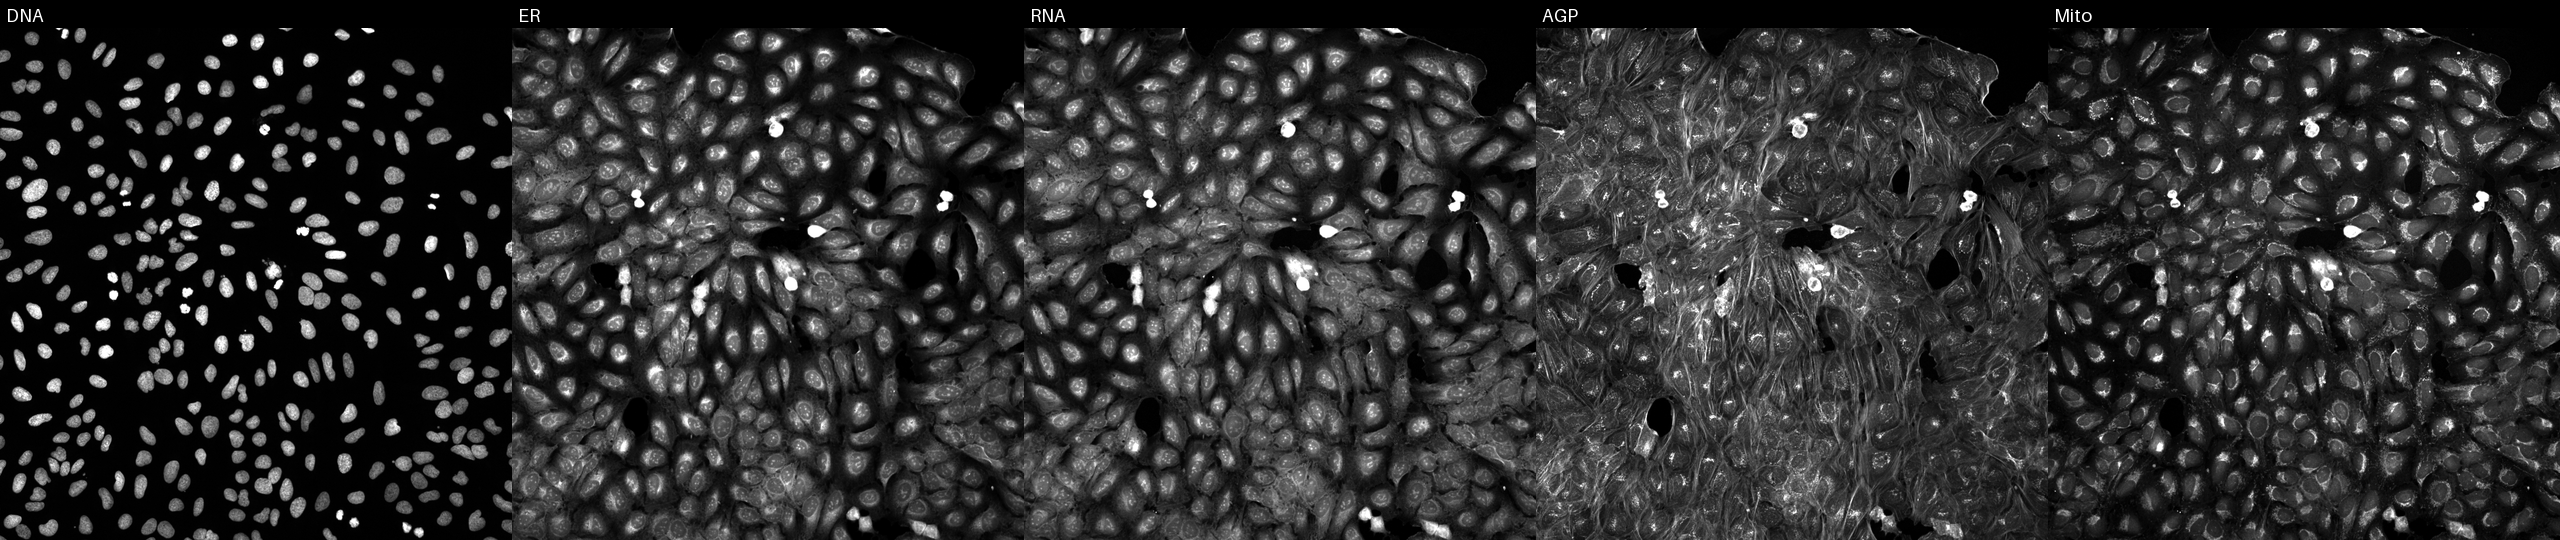
Panels show, left to right, Hoechst 33342, concanavalin A, SYTO 14, phalloidin and WGA, MitoTracker. U2OS osteosarcoma cells exposed to DMSO alone as a negative control (JUMP id JCP2022_033924). Cell Painting assay, JUMP-CP dataset.